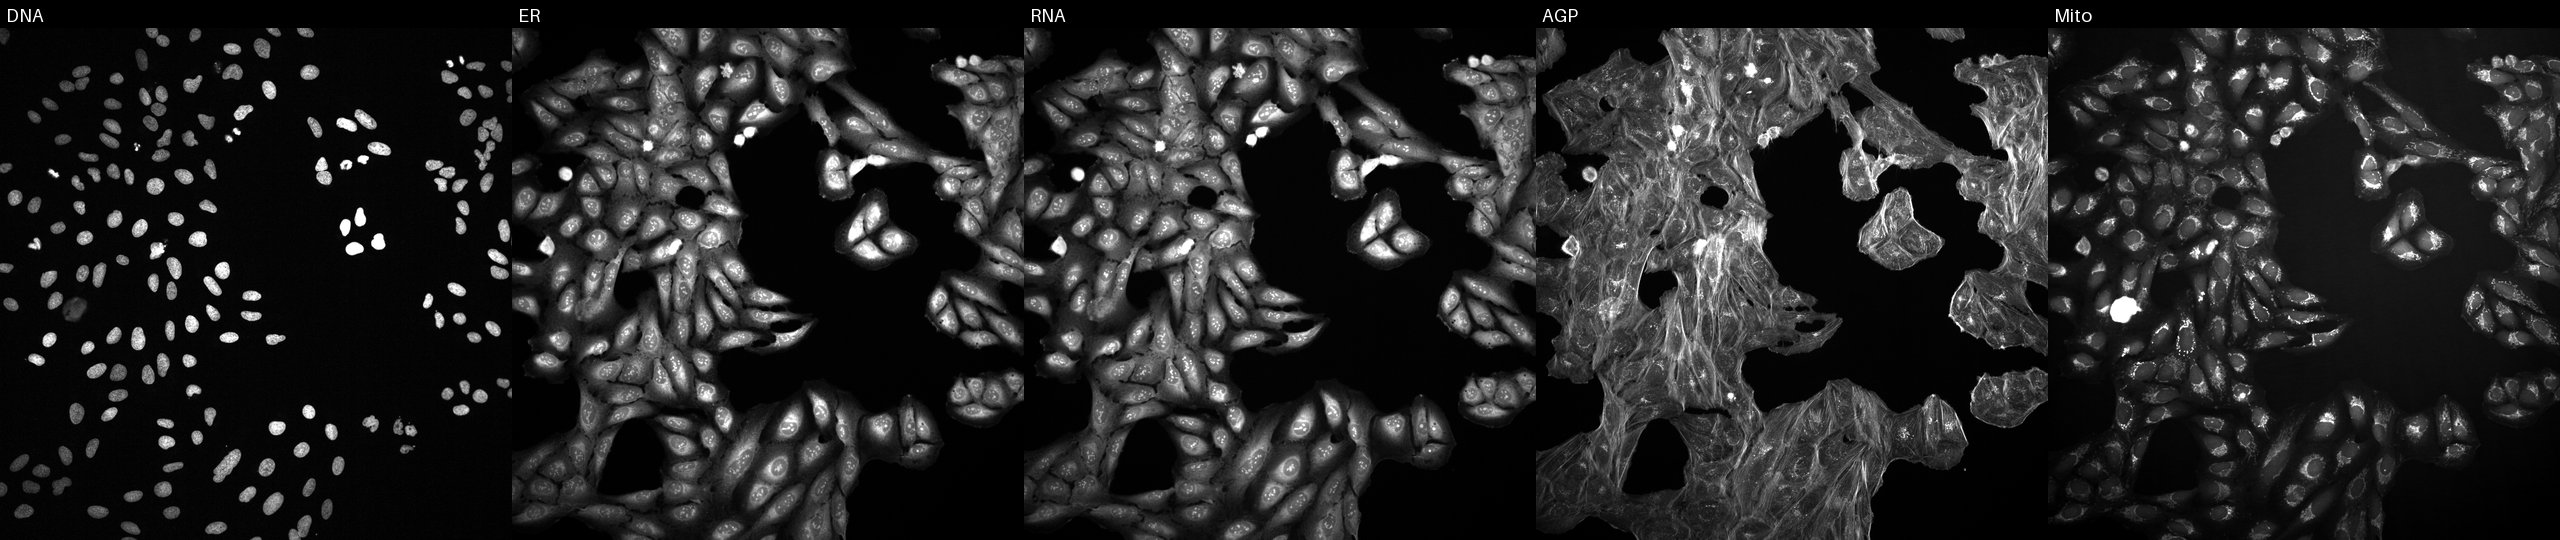
Five-channel Cell Painting image of U2OS cells perturbed with a small-molecule compound (InChIKey MXJWRABVEGLYDG-UHFFFAOYSA-N). From left to right: DNA, ER, RNA, AGP, and Mito.